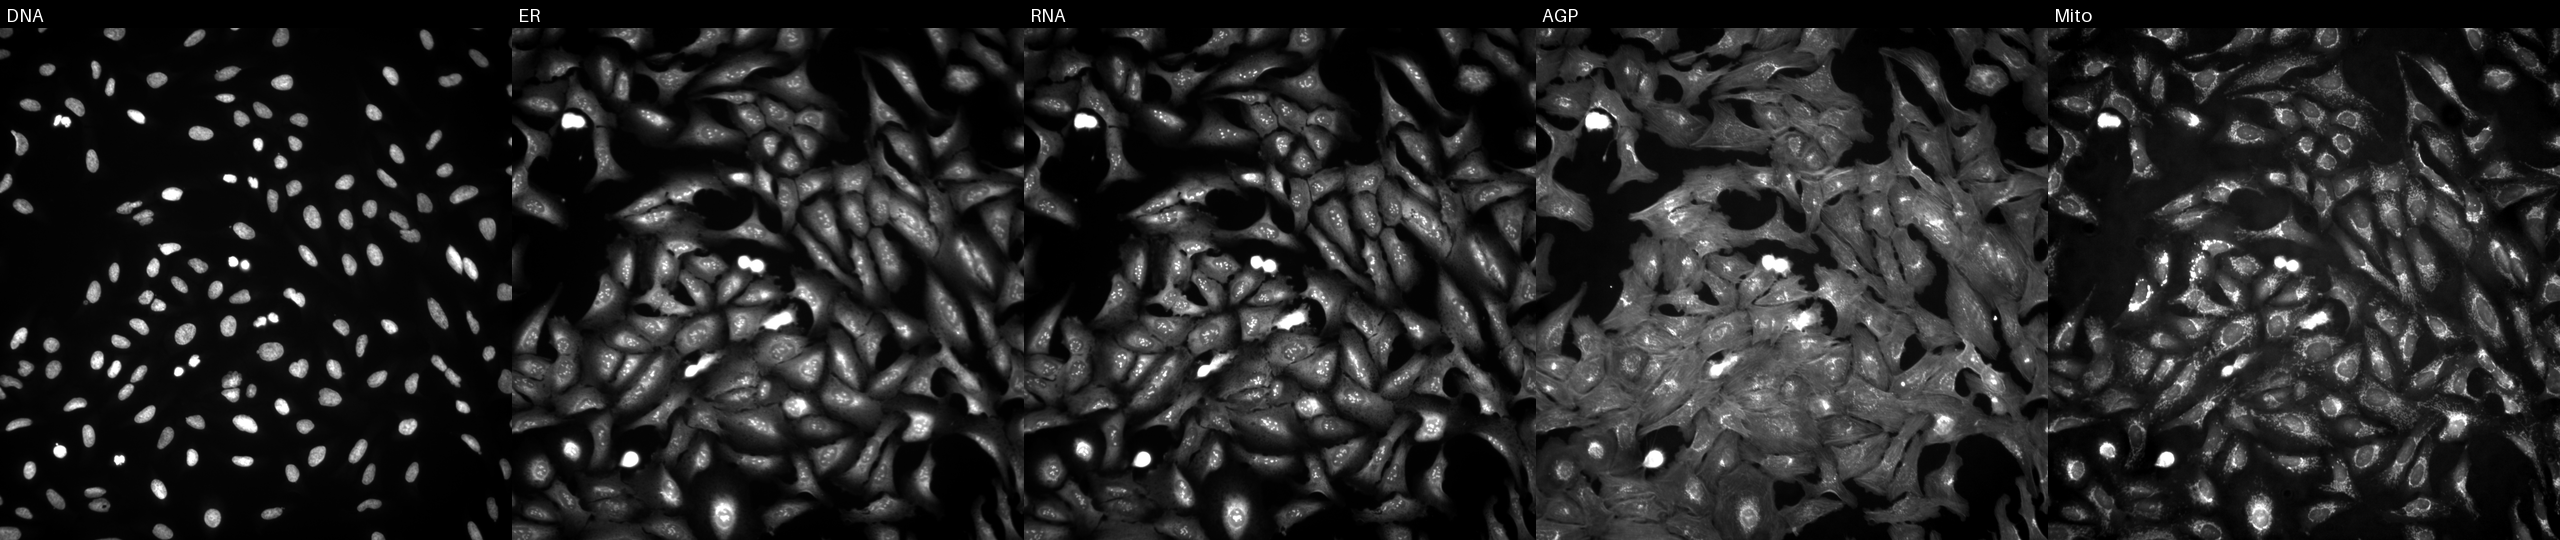
High-content fluorescence microscopy (Cell Painting). Cell line: U2OS. Perturbation: transduced with an ORF construct for XLOC_001418. Channels (left→right): DNA, ER, RNA, AGP, and Mito. Source 4, plate BR00124784, well H17.